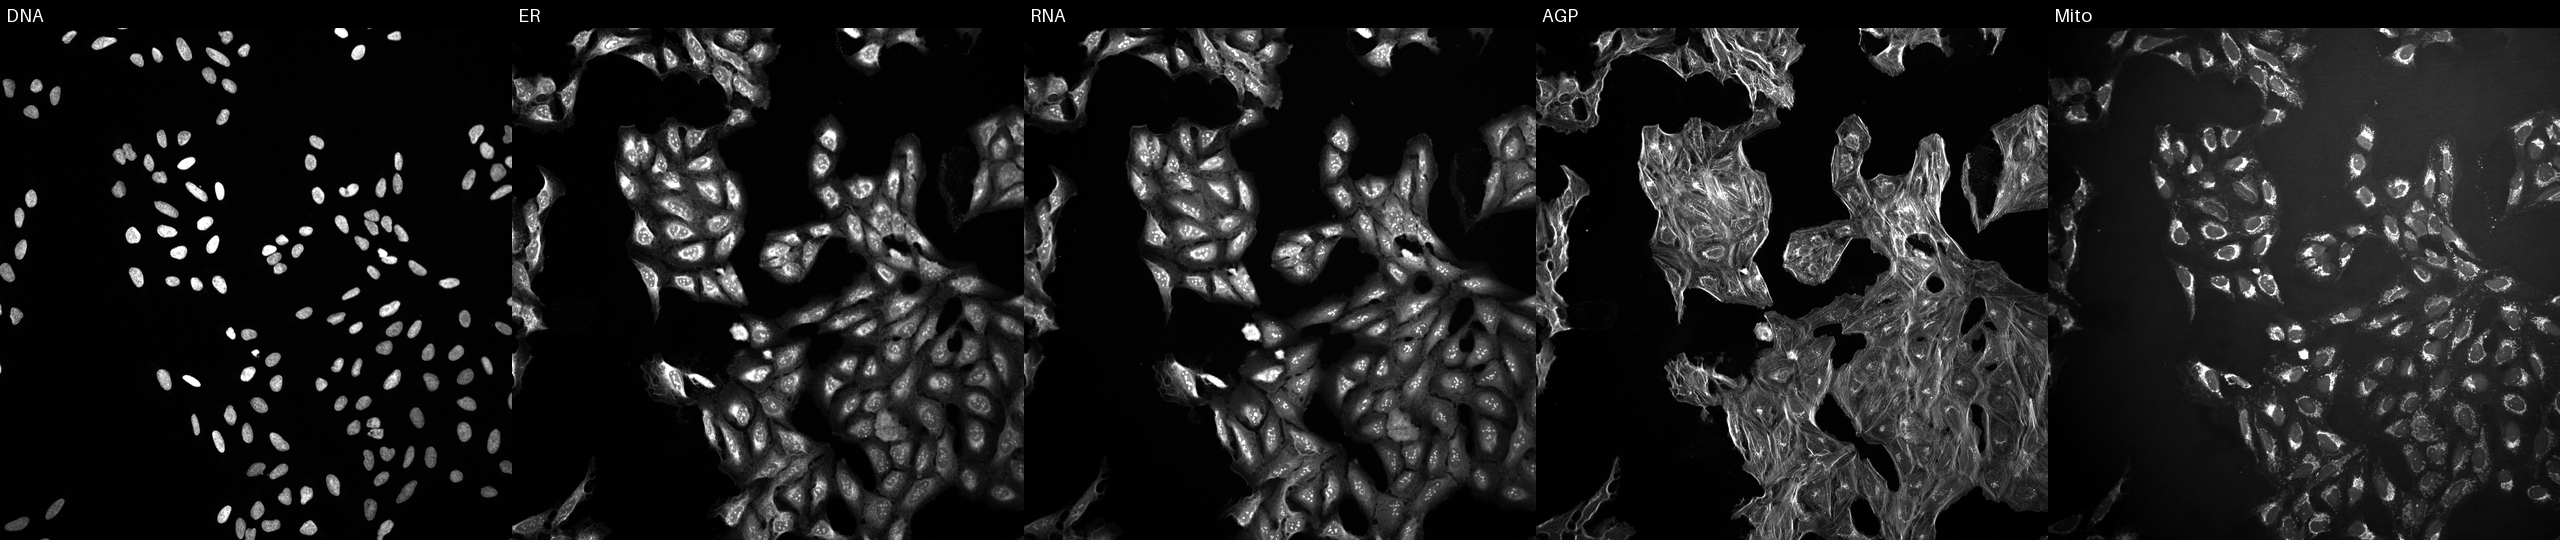
This image strip shows the five Cell Painting channels for a single field of U2OS cells exposed to a small-molecule compound (InChIKey WXXSNCNJFUAIDG-UHFFFAOYSA-N). The five panels, left to right, show DNA (nuclei); ER (endoplasmic reticulum); RNA (nucleoli and cytoplasmic RNA); AGP (actin cytoskeleton, Golgi, and plasma membrane); Mito (mitochondria).